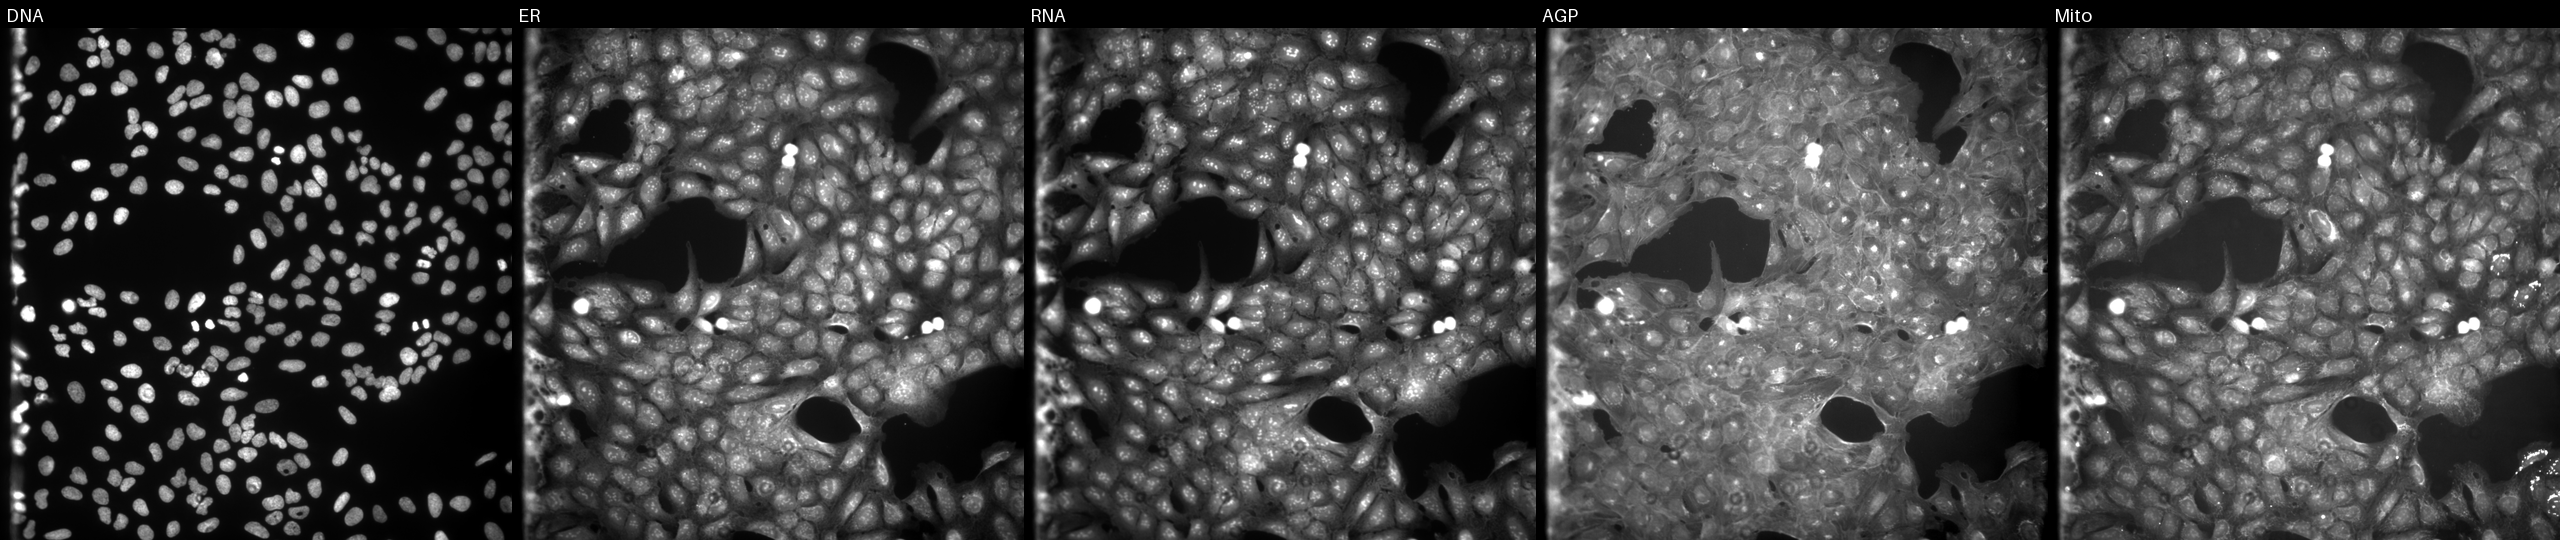
U2OS cells, Cell Painting assay, exposed to a small-molecule compound (InChIKey QPYKRCIQRBMWRK-UHFFFAOYSA-N) (JUMP id JCP2022_075120). Channels (left→right): Hoechst 33342, concanavalin A, SYTO 14, phalloidin and WGA, MitoTracker. Each panel is percentile-stretched 16-bit fluorescence.